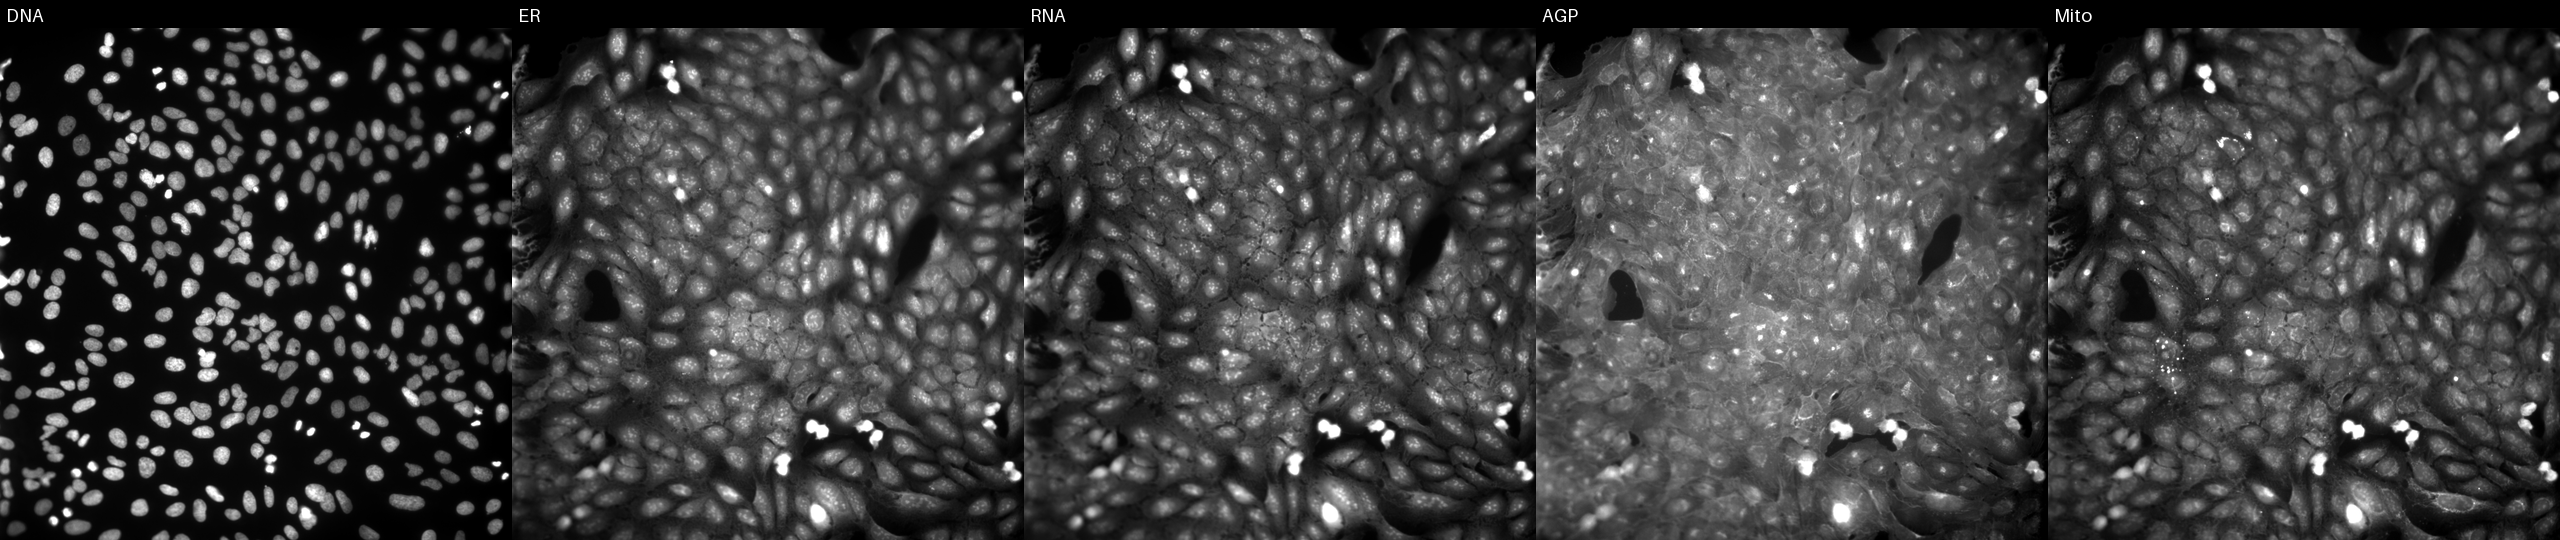
Panels show, left to right, Hoechst 33342, concanavalin A, SYTO 14, phalloidin and WGA, MitoTracker. U2OS osteosarcoma cells perturbed with a small-molecule compound (InChIKey XSUQMLJANPGLHP-UHFFFAOYSA-N) (JUMP id JCP2022_105801). Cell Painting assay, JUMP-CP dataset. Source 9, plate GR00003381, well AA04.